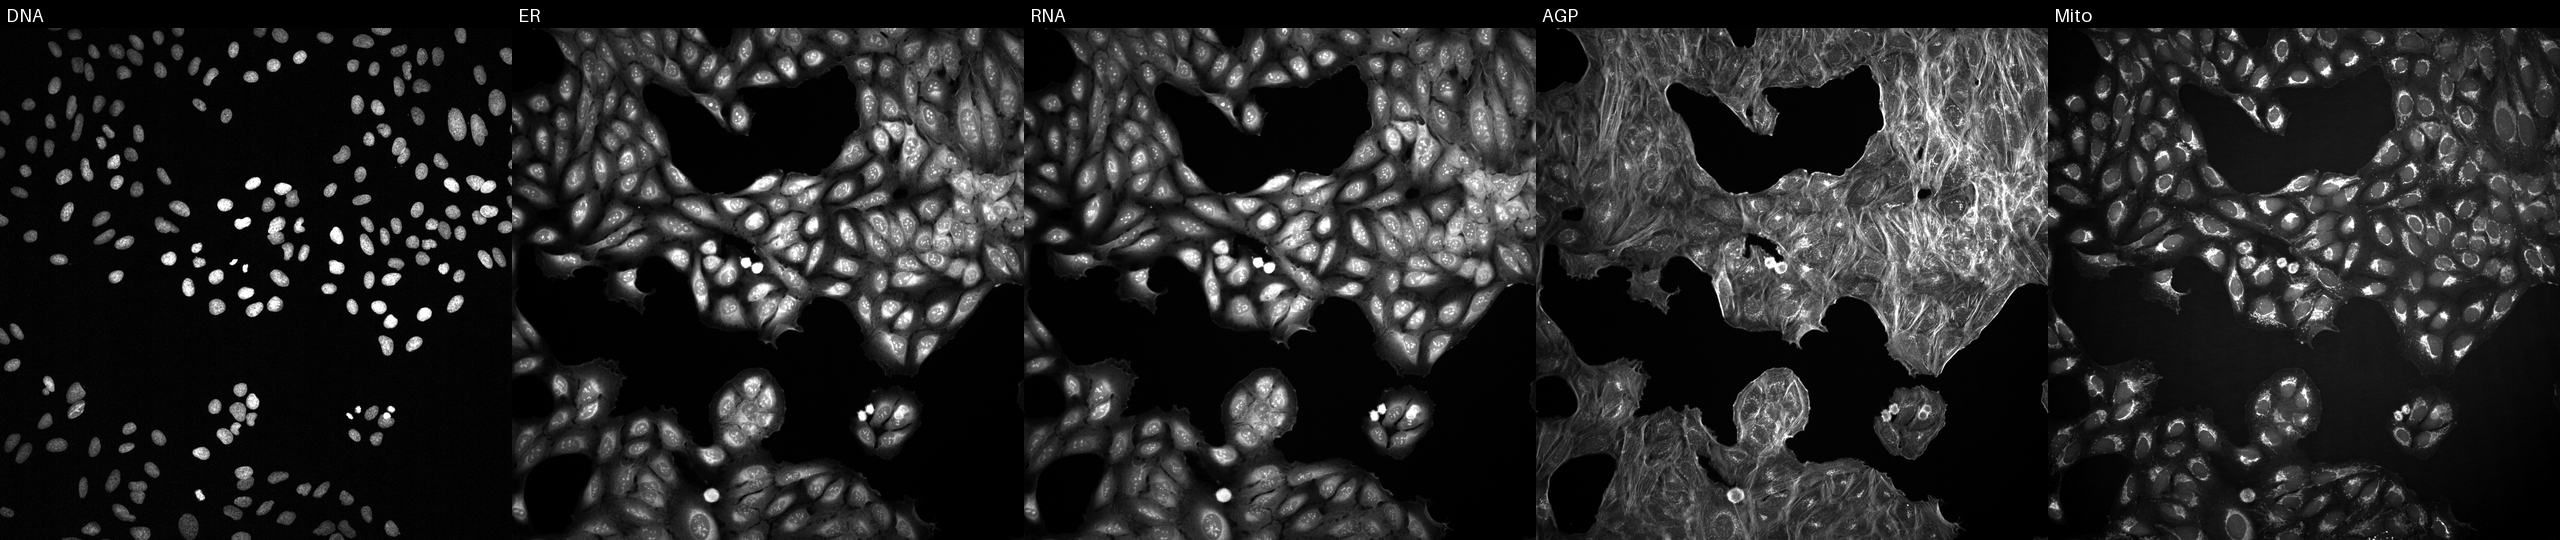
U2OS cells, Cell Painting assay, exposed to DMSO alone as a negative control (JUMP id JCP2022_033924). From left to right: DNA (nuclei); ER (endoplasmic reticulum); RNA (nucleoli and cytoplasmic RNA); AGP (actin cytoskeleton, Golgi, and plasma membrane); Mito (mitochondria). Each panel is percentile-stretched 16-bit fluorescence.